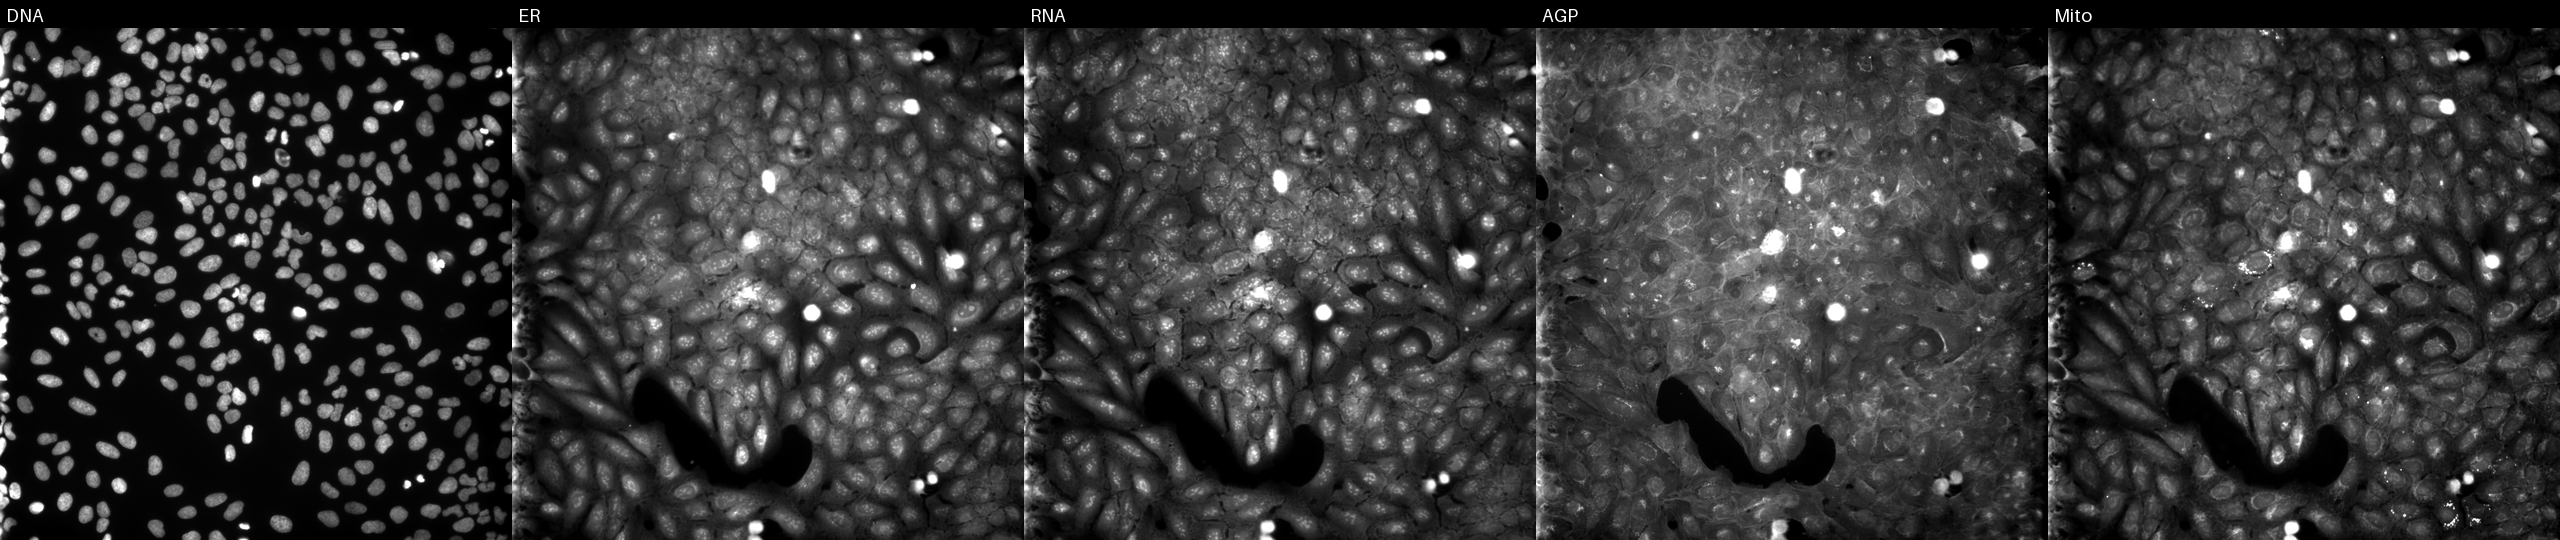
This image strip shows the five Cell Painting channels for a single field of U2OS cells exposed to a small-molecule compound (JUMP id JCP2022_075899). Panels show, left to right, Hoechst 33342, concanavalin A, SYTO 14, phalloidin and WGA, MitoTracker. Source 9, plate GR00003381, well C21.